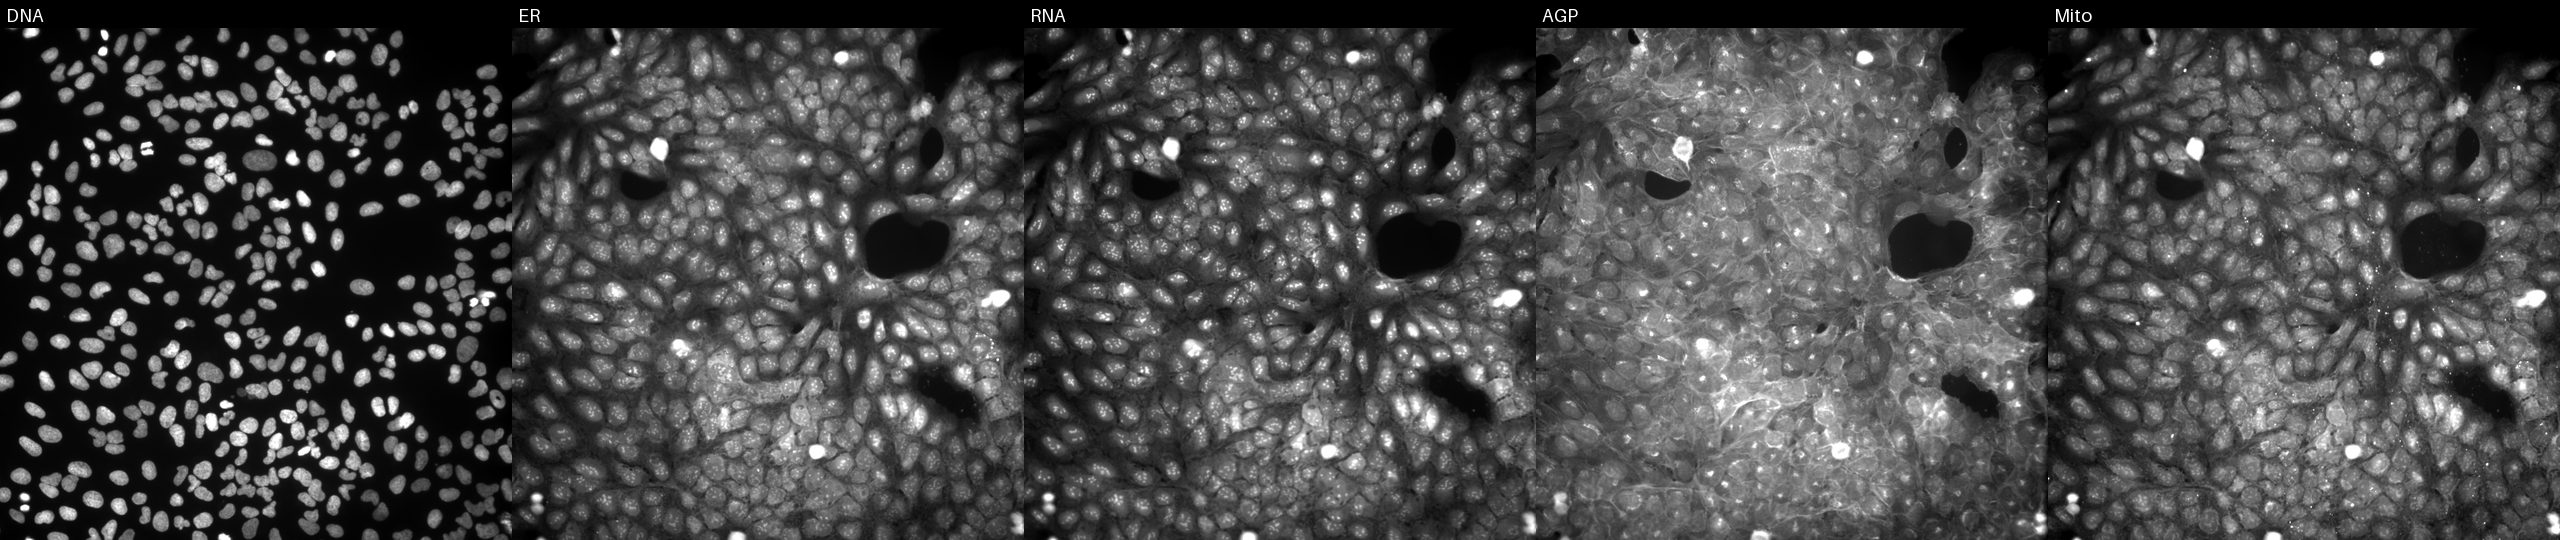
This image strip shows the five Cell Painting channels for a single field of U2OS cells treated with a small-molecule compound (InChIKey MJKWIWJNIFHRIW-UHFFFAOYSA-N) (JUMP id JCP2022_054560). Panels show, left to right, Hoechst 33342, concanavalin A, SYTO 14, phalloidin and WGA, MitoTracker.